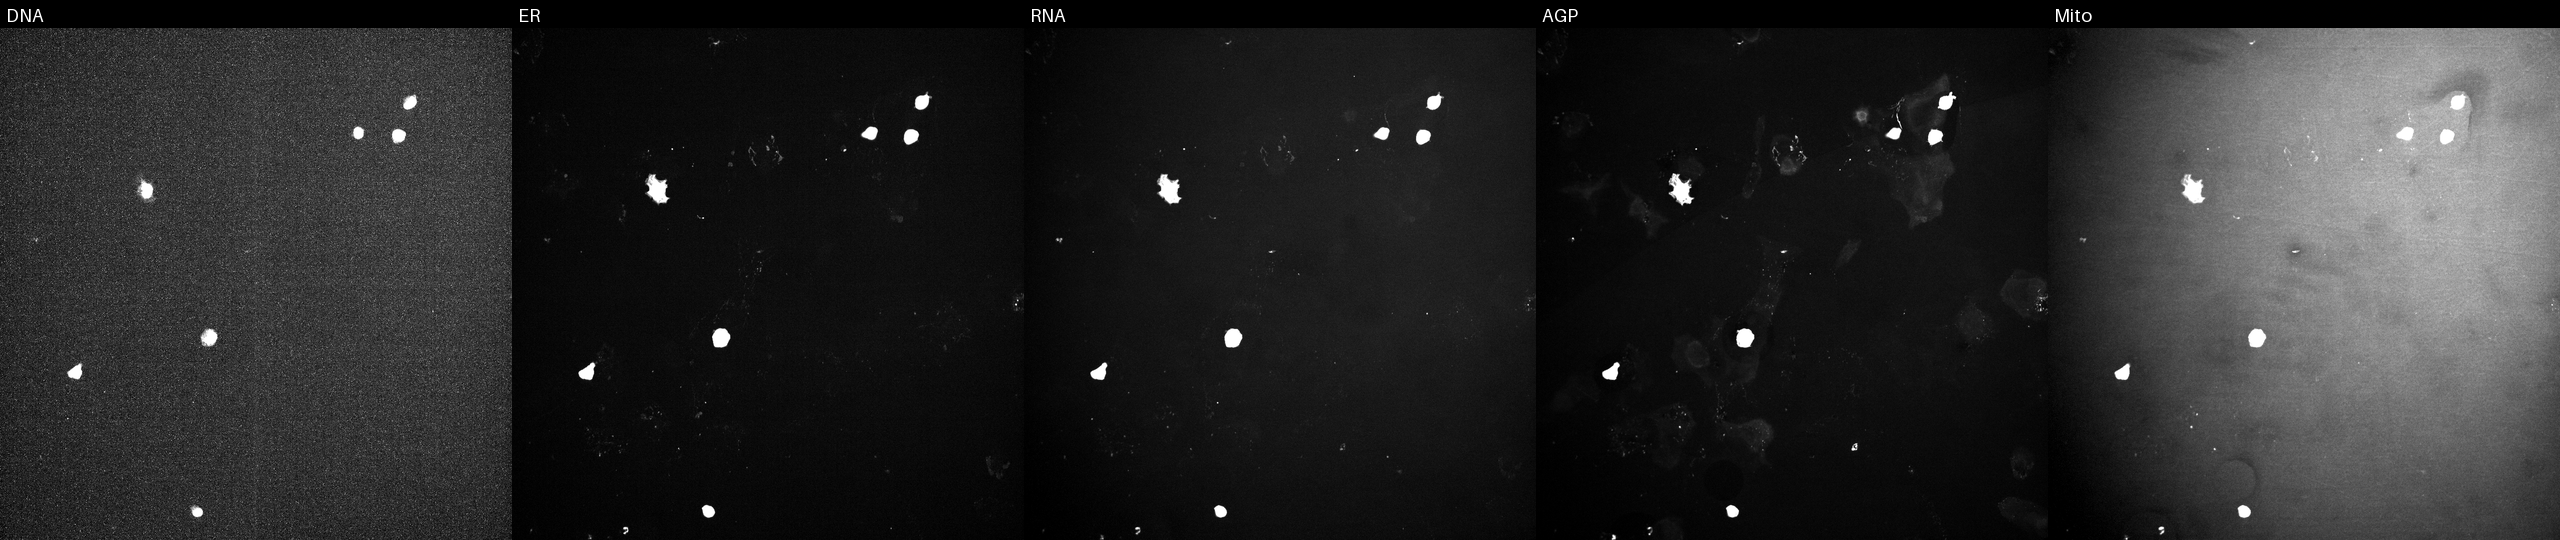
Channels (left→right): DNA, ER, RNA, AGP, and Mito. U2OS osteosarcoma cells perturbed with a small-molecule compound (InChIKey NQQBNZBOOHHVQP-UHFFFAOYSA-N). Cell Painting assay, JUMP-CP dataset.